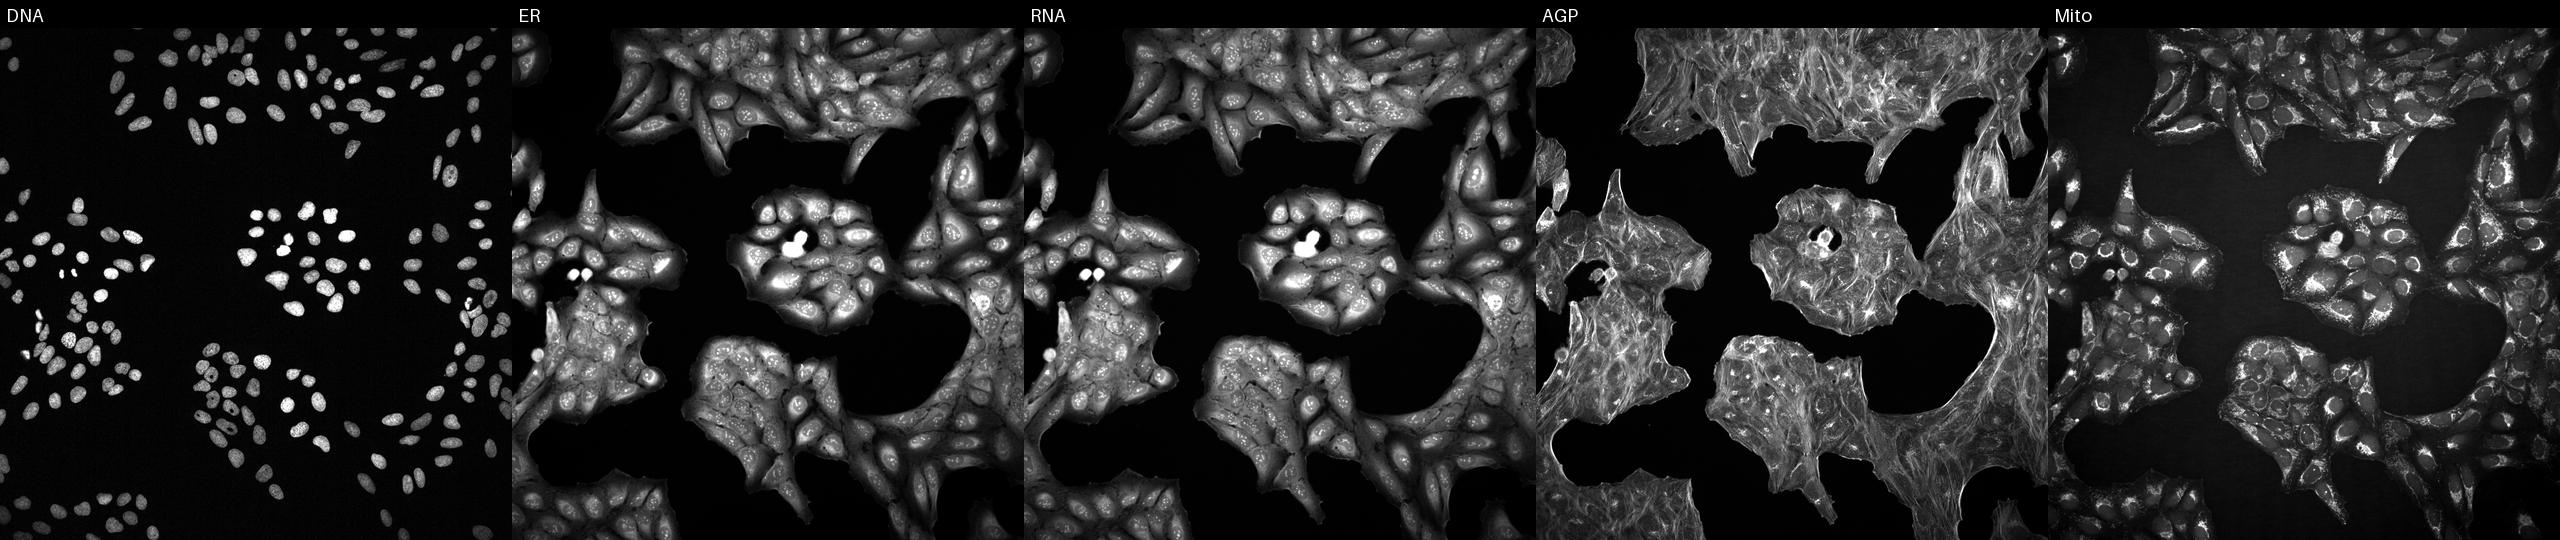
Five-channel Cell Painting image of U2OS cells treated with a small-molecule compound (JUMP id JCP2022_051152). Channels (left→right): Hoechst 33342, concanavalin A, SYTO 14, phalloidin and WGA, MitoTracker.